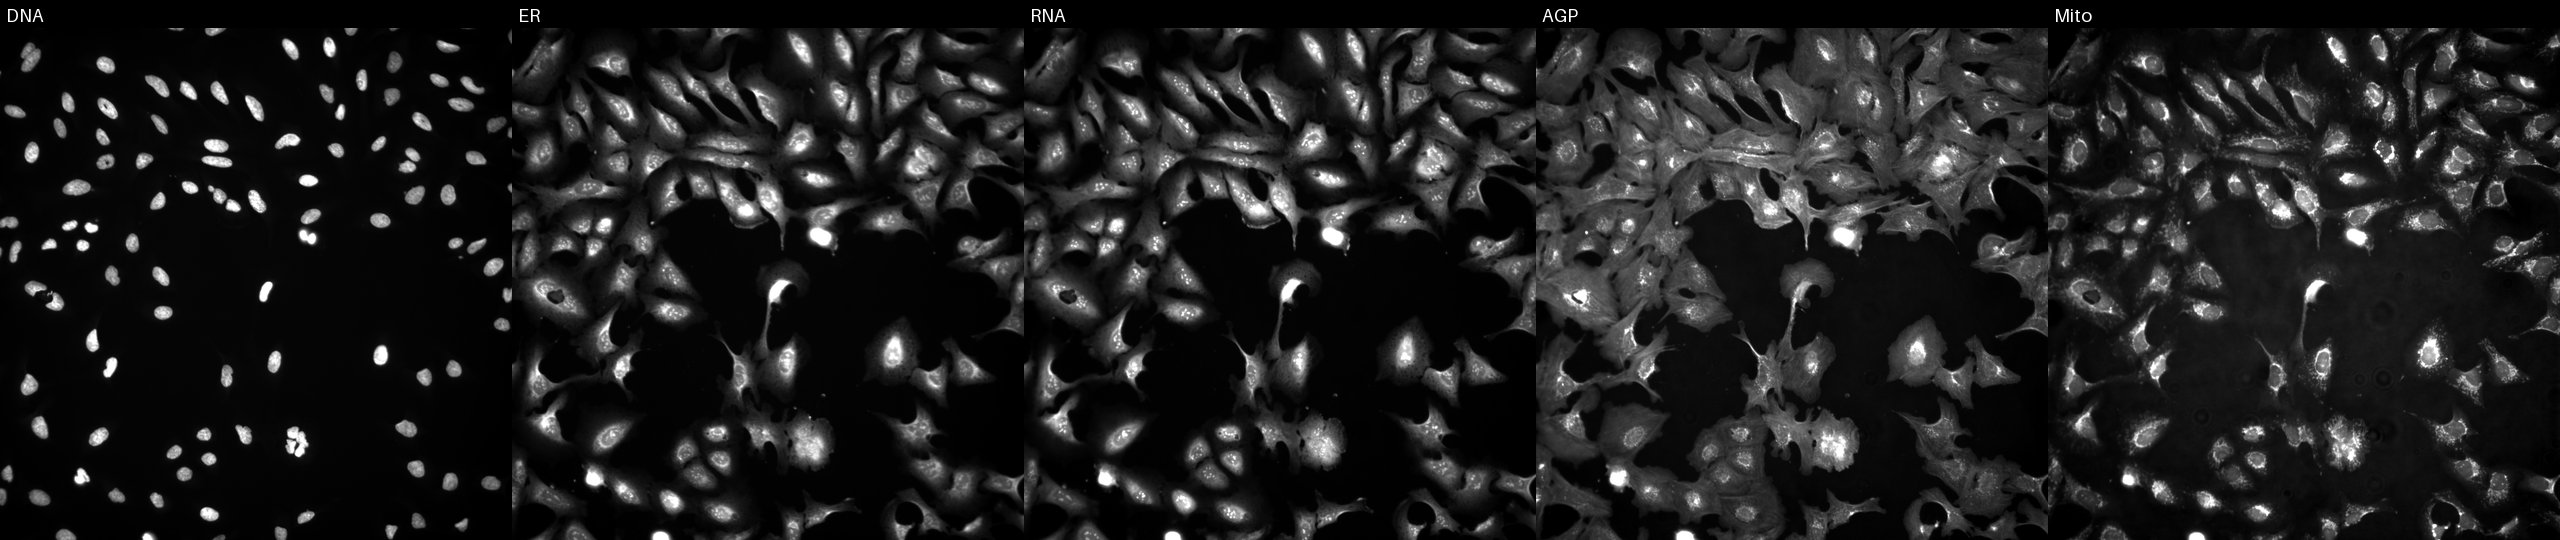
JUMP Cell Painting — ORF plate. U2OS cells overexpressing TKFC via ORF transduction (JUMP id JCP2022_914049). Panels show, left to right, DNA, ER, RNA, AGP, and Mito.